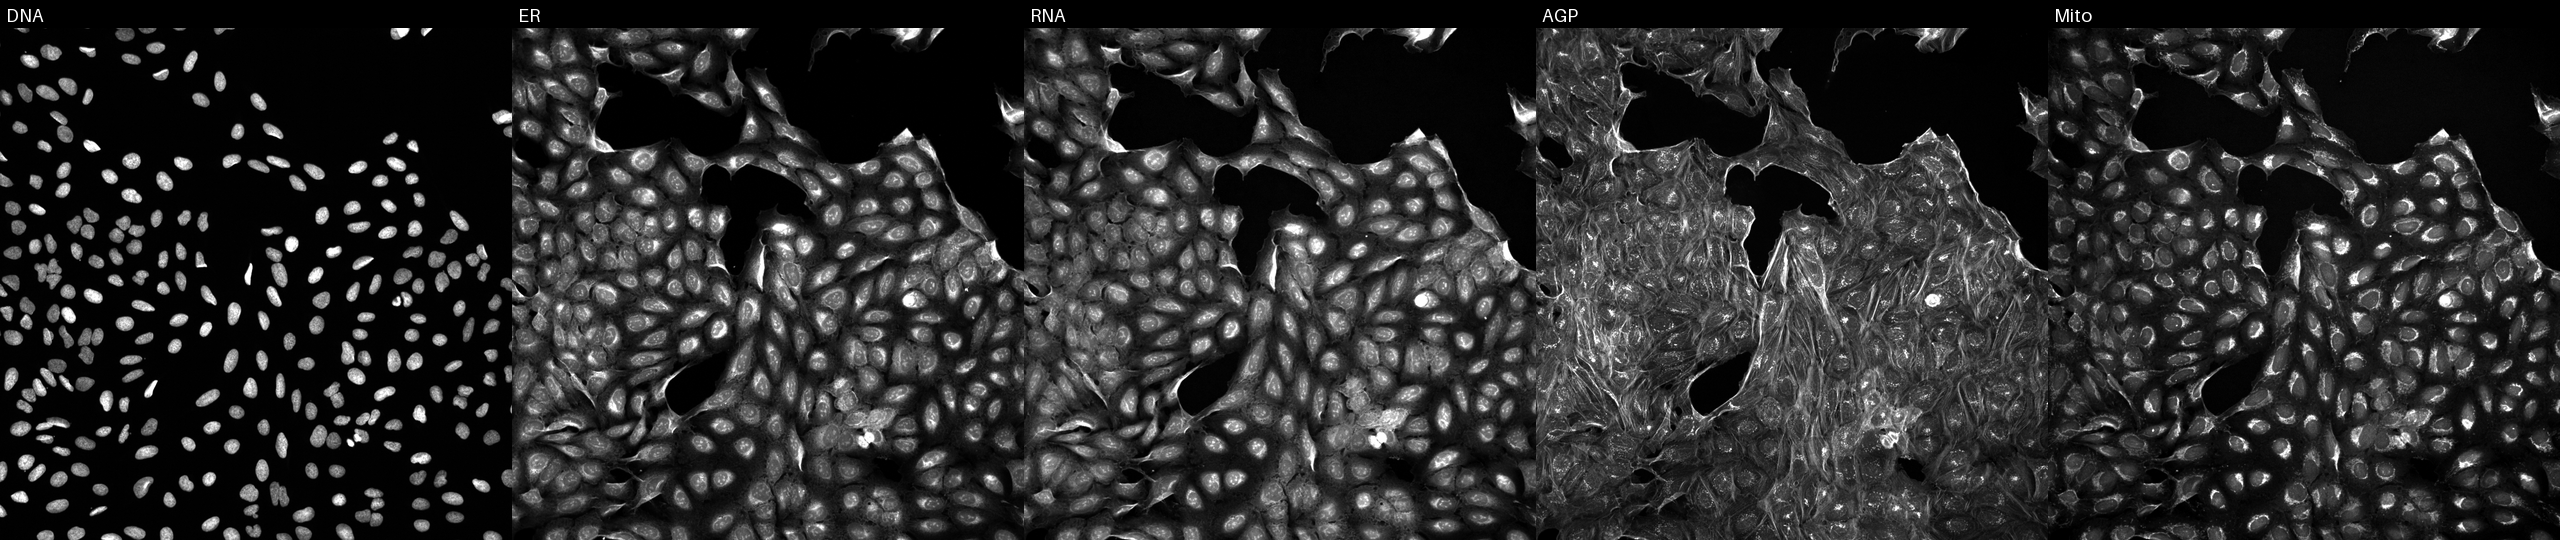
High-content fluorescence microscopy (Cell Painting). Cell line: U2OS. Perturbation: exposed to DMSO alone as a negative control (JUMP id JCP2022_033924). Channels (left→right): DNA, ER, RNA, AGP, and Mito.